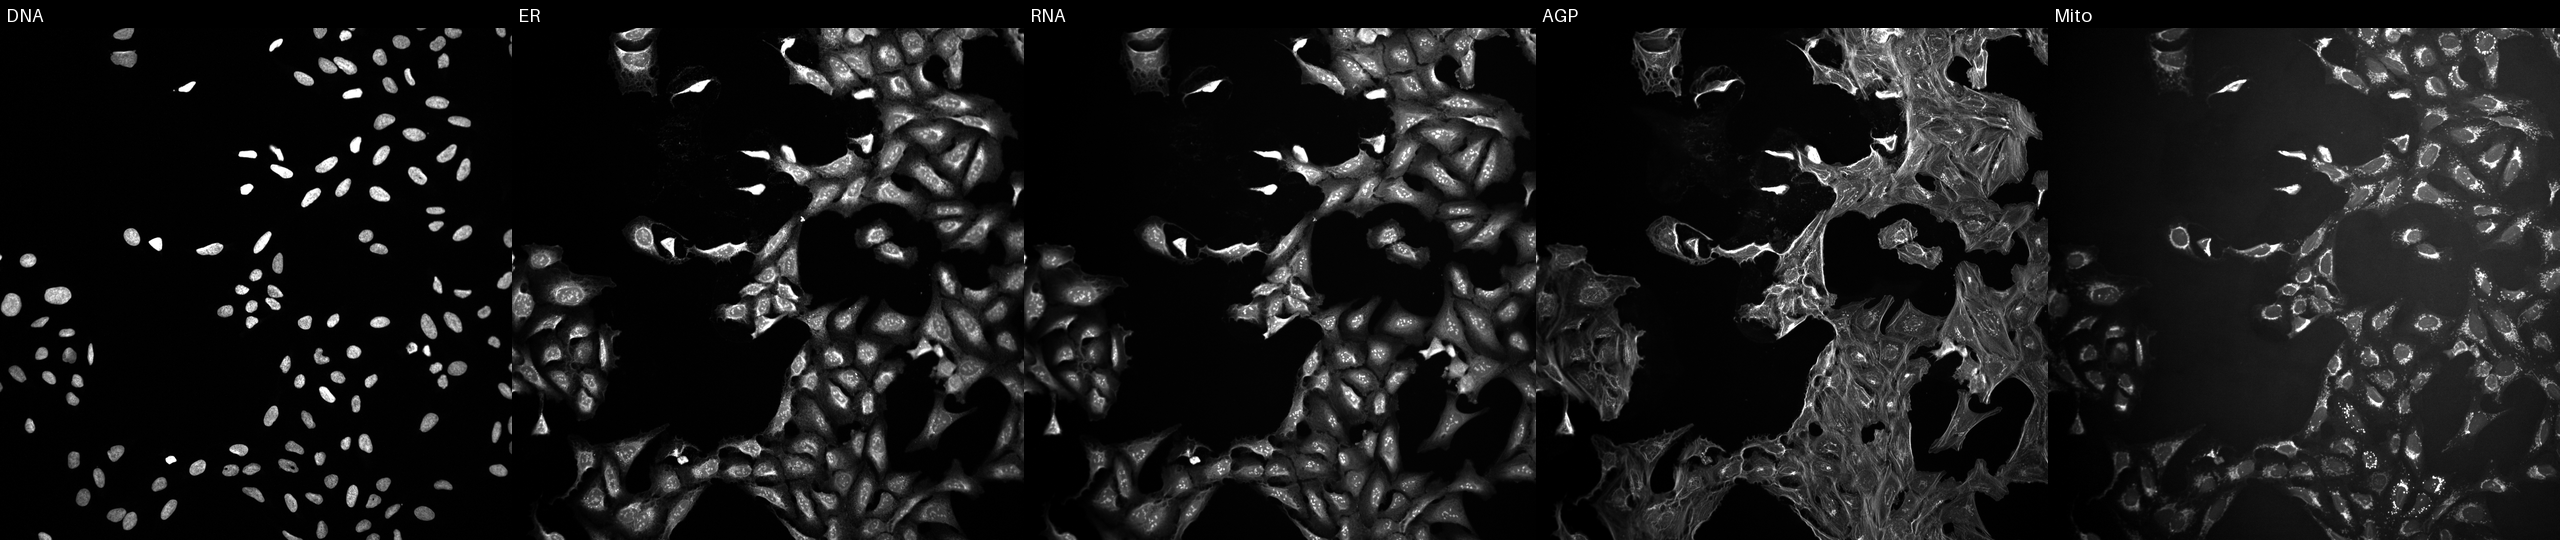
Five-channel Cell Painting image of U2OS cells exposed to DMSO alone as a negative control (JUMP id JCP2022_033924). Channels (left→right): DNA, ER, RNA, AGP, and Mito. Source 10, plate Dest210727-153003, well I20.